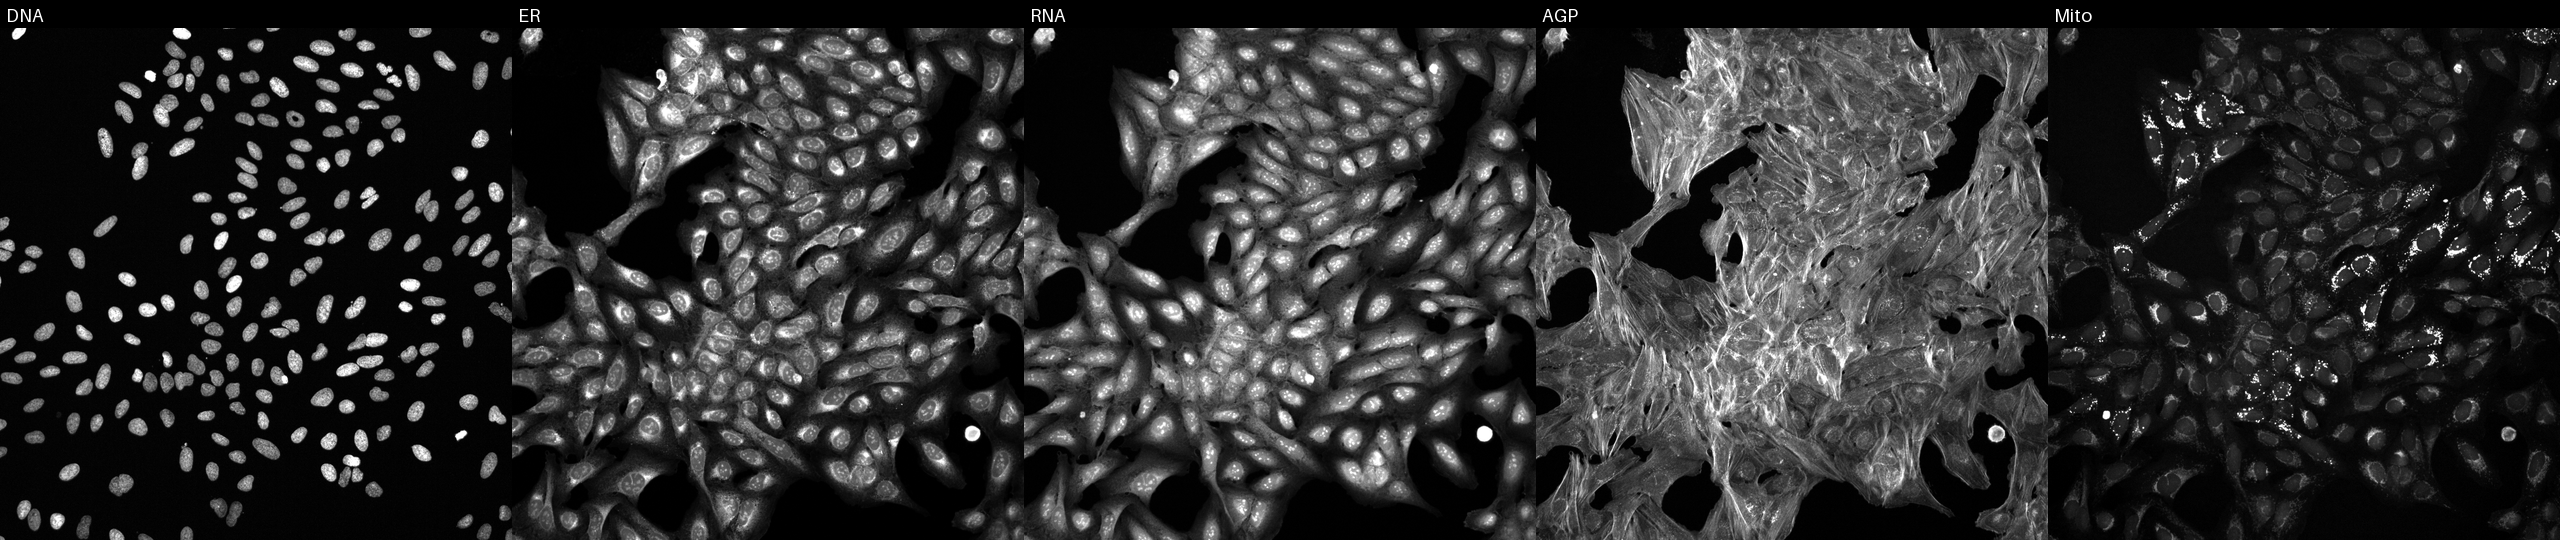
JUMP Cell Painting — TARGET2 plate. U2OS cells exposed to a small-molecule compound (InChIKey ZQPXNYLXYNRFNP-UHFFFAOYSA-N) (JUMP id JCP2022_115049). Panels show, left to right, Hoechst 33342, concanavalin A, SYTO 14, phalloidin and WGA, MitoTracker.